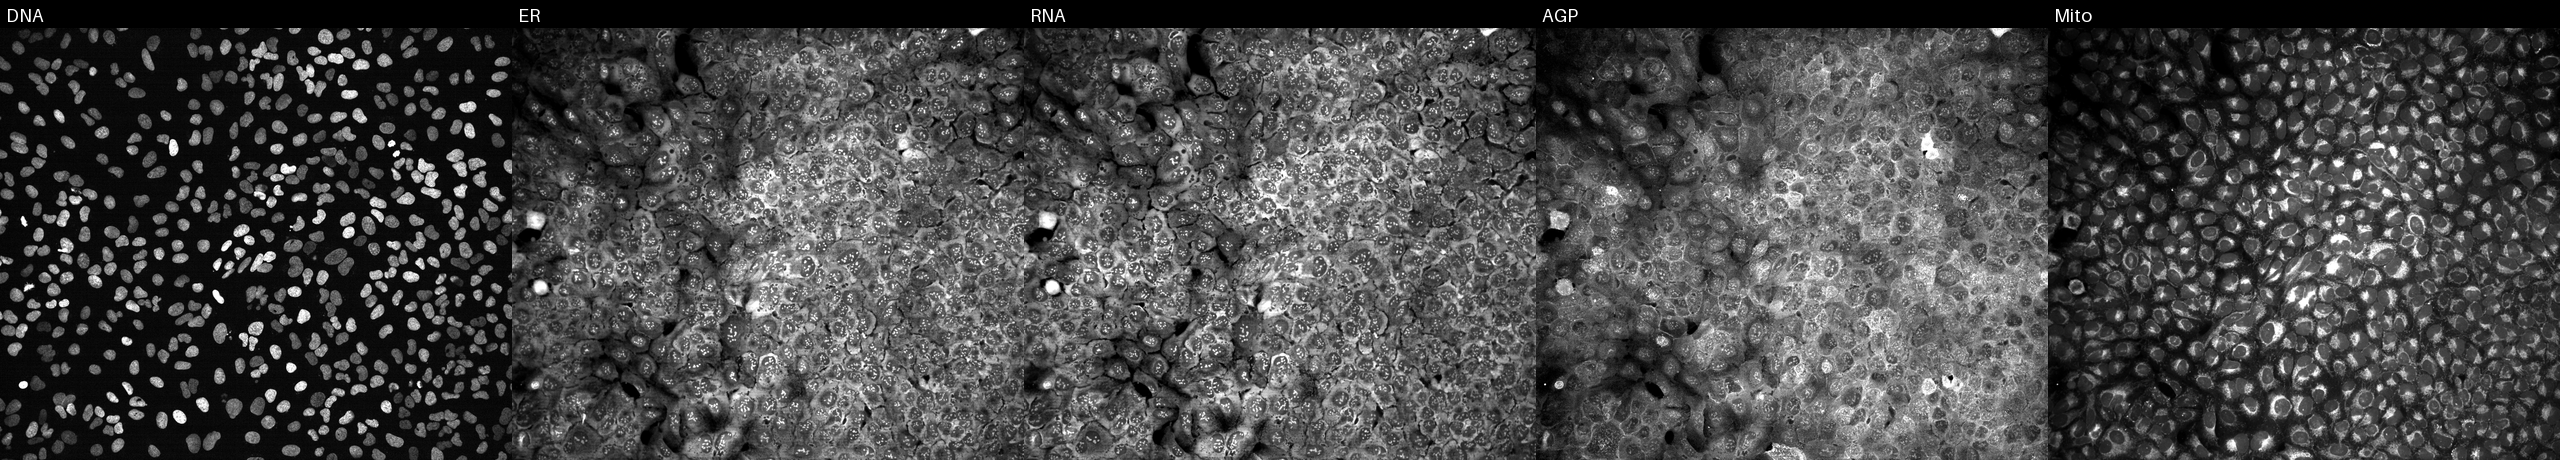
U2OS cells, Cell Painting assay, with a non-targeting CRISPR guide (negative control). From left to right: Hoechst 33342, concanavalin A, SYTO 14, phalloidin and WGA, MitoTracker. Each panel is percentile-stretched 16-bit fluorescence. Source 13, plate CP-CC9-R4-04, well I23.